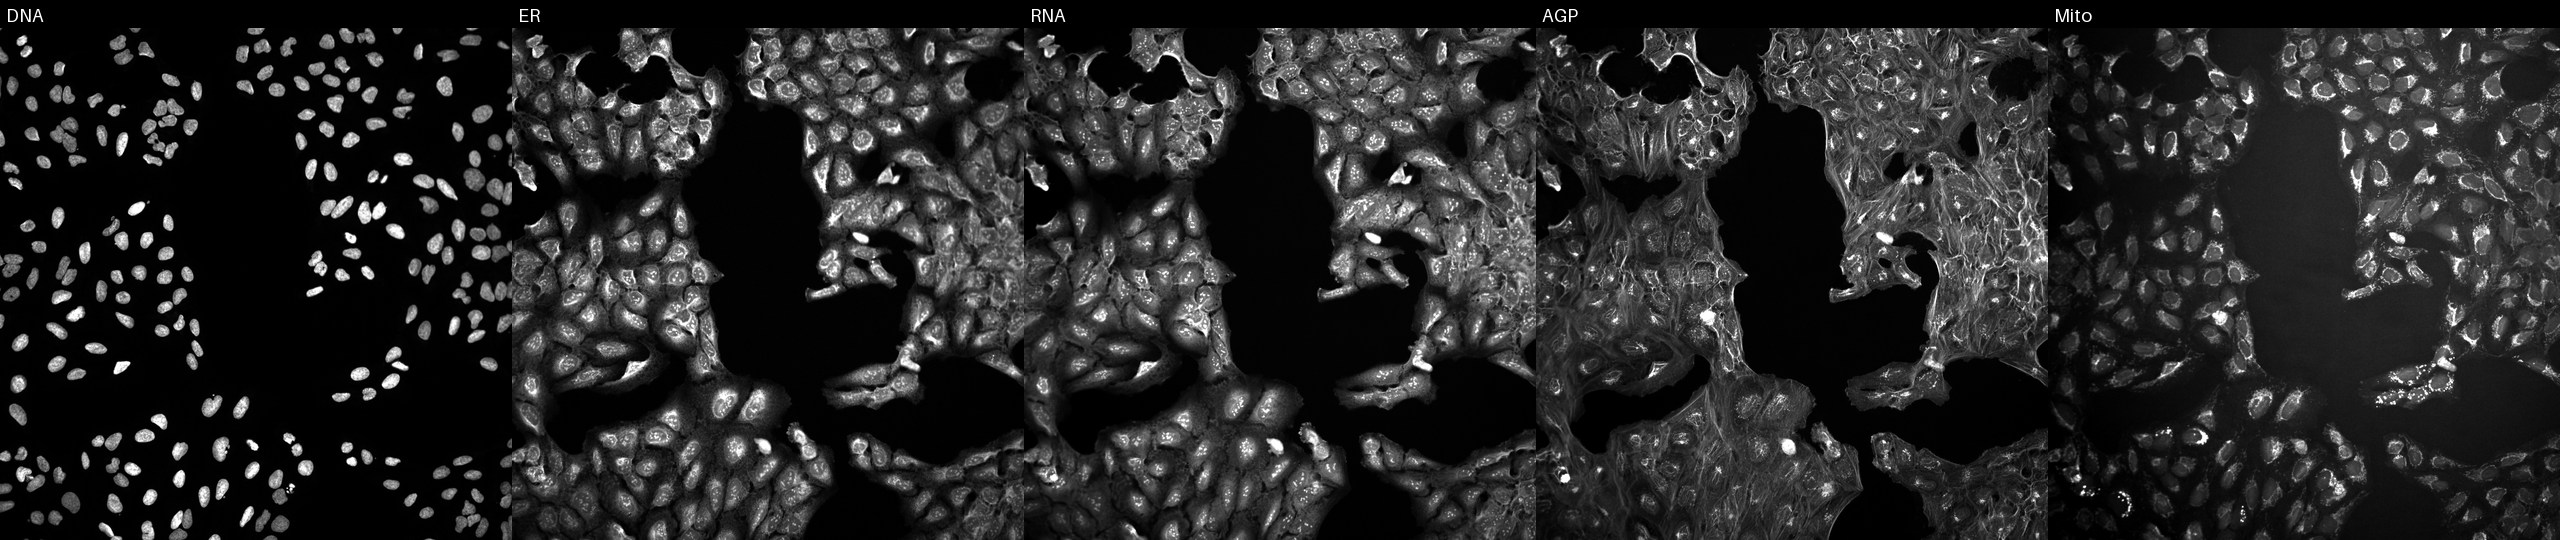
Five-channel Cell Painting image of U2OS cells in an empty control well (no perturbation) (JUMP id JCP2022_999999). The five panels, left to right, show Hoechst 33342, concanavalin A, SYTO 14, phalloidin and WGA, MitoTracker.